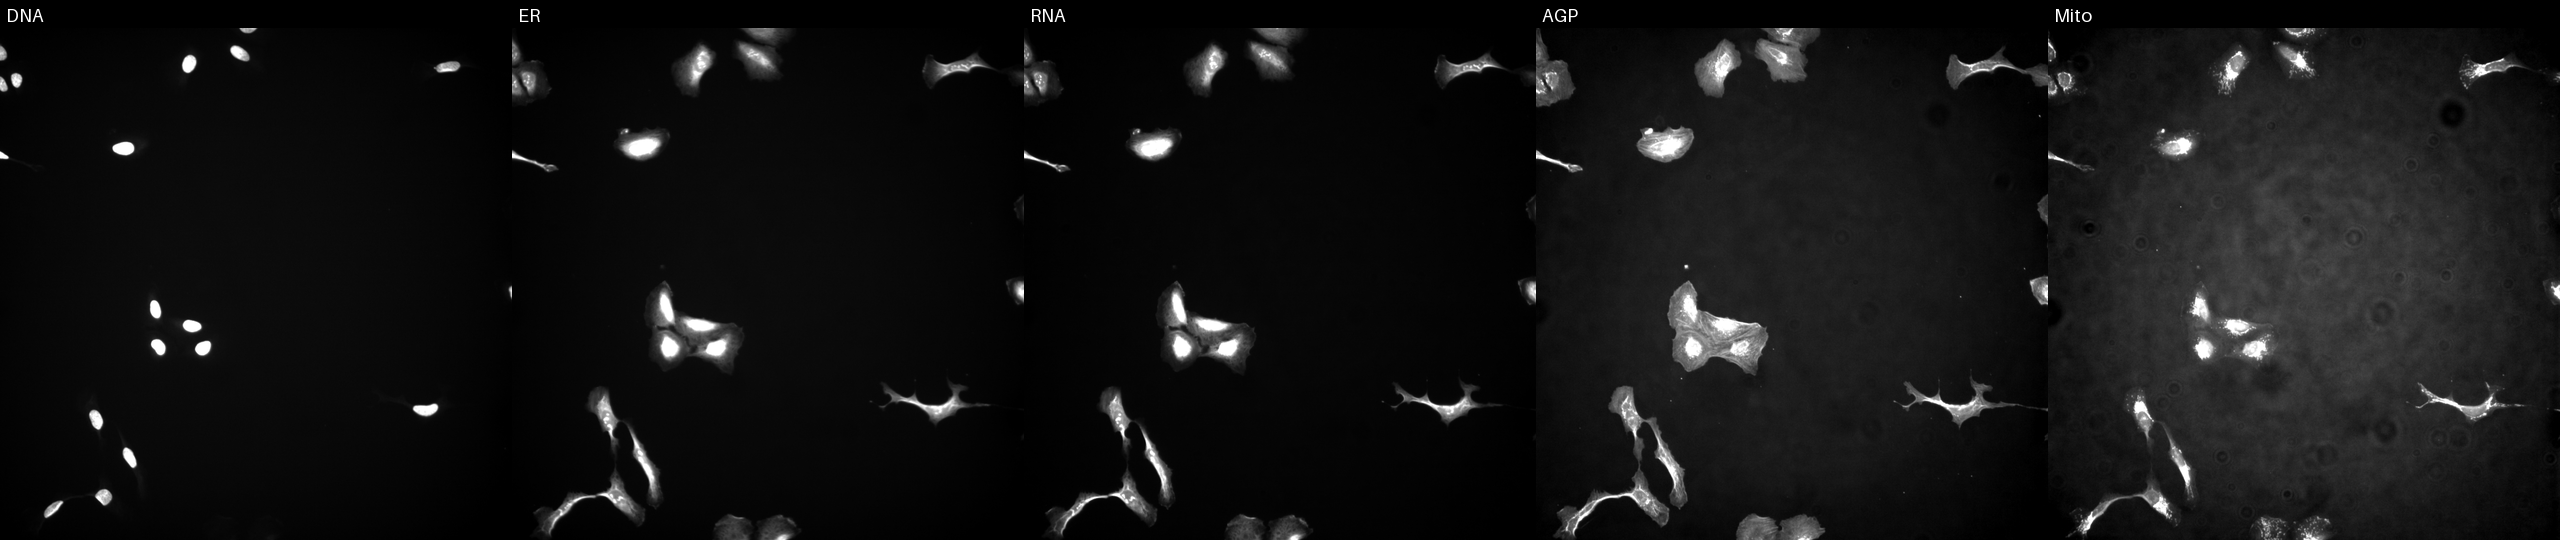
Five-channel Cell Painting image of U2OS cells overexpressing ETV6 via ORF transduction (JUMP id JCP2022_900489). From left to right: DNA (nuclei); ER (endoplasmic reticulum); RNA (nucleoli and cytoplasmic RNA); AGP (actin cytoskeleton, Golgi, and plasma membrane); Mito (mitochondria).